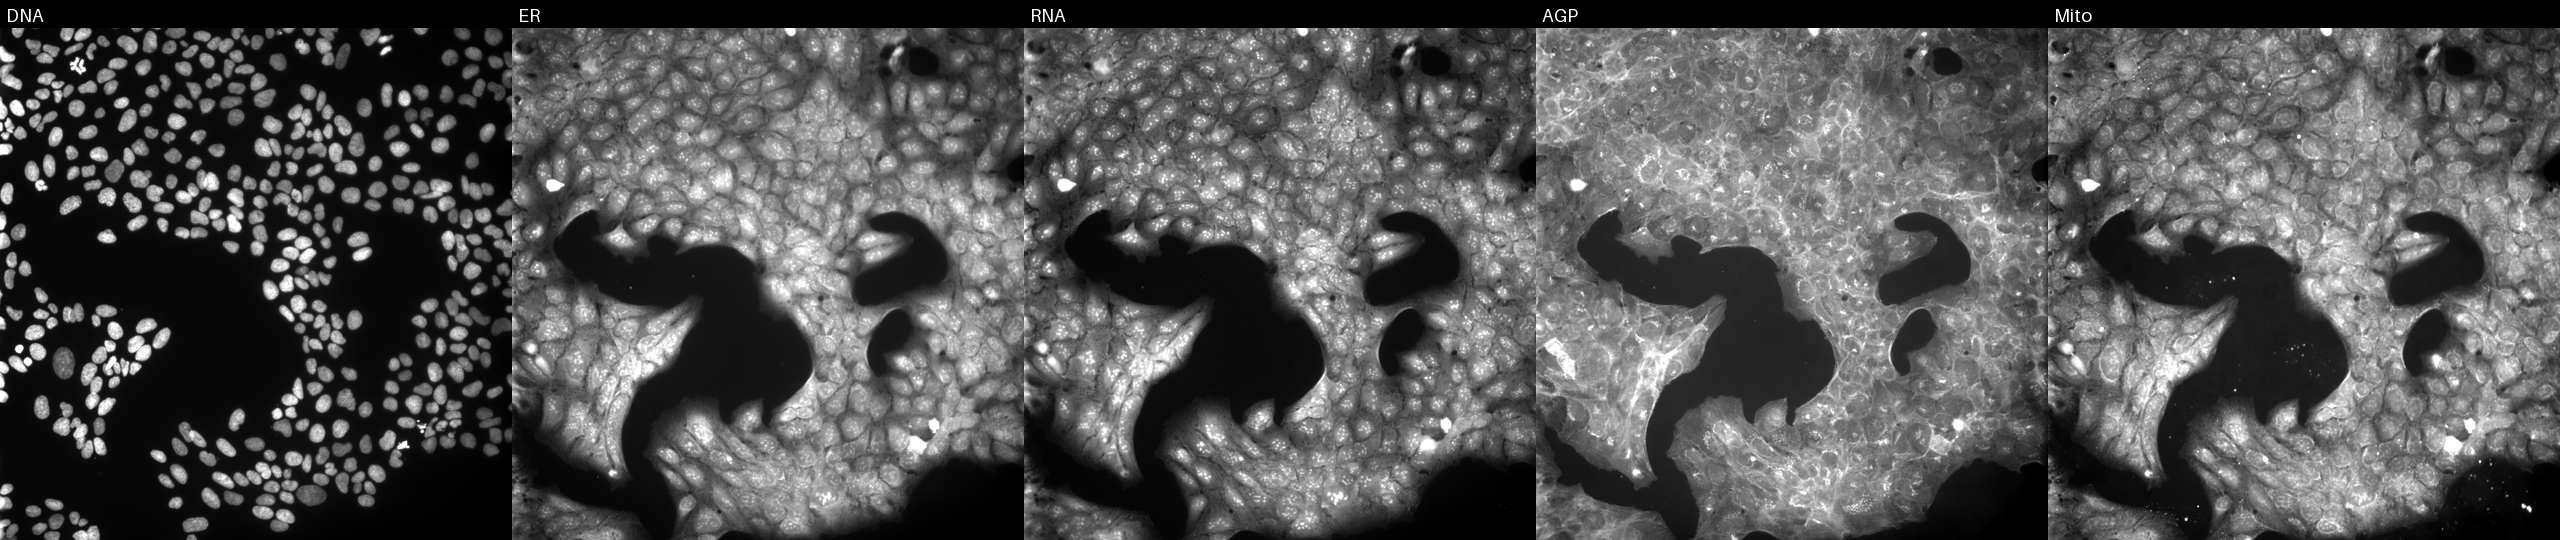
High-content fluorescence microscopy (Cell Painting). Cell line: U2OS. Perturbation: exposed to a small-molecule compound (InChIKey IBCXZJCWDGCXQT-UHFFFAOYSA-N). From left to right: DNA (nuclei); ER (endoplasmic reticulum); RNA (nucleoli and cytoplasmic RNA); AGP (actin cytoskeleton, Golgi, and plasma membrane); Mito (mitochondria).